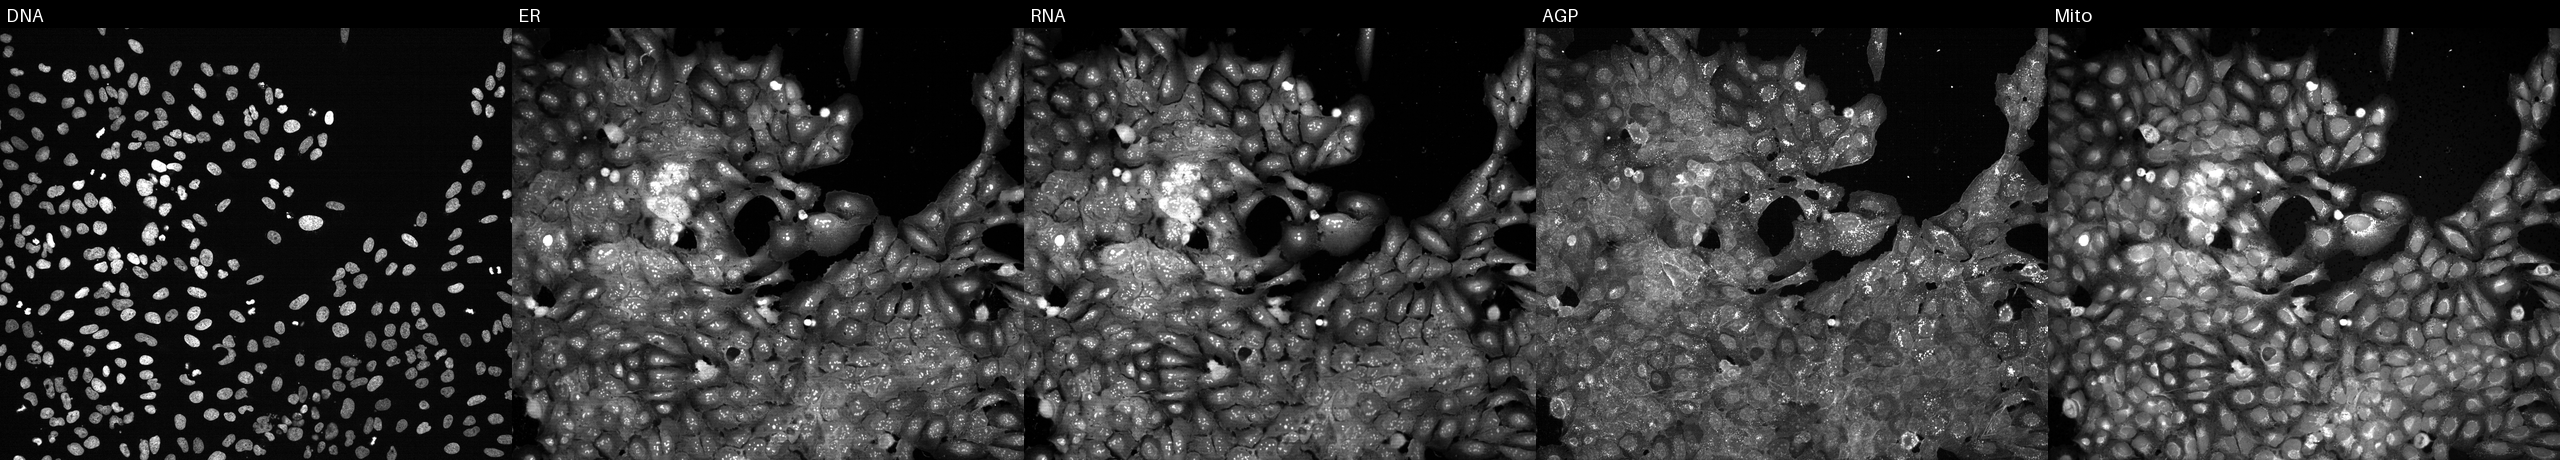
Channels (left→right): Hoechst 33342, concanavalin A, SYTO 14, phalloidin and WGA, MitoTracker. U2OS osteosarcoma cells following CRISPR knockout of OGDHL (JUMP id JCP2022_804779). Cell Painting assay, JUMP-CP dataset. Source 13, plate CP-CC9-R1-02, well J08.